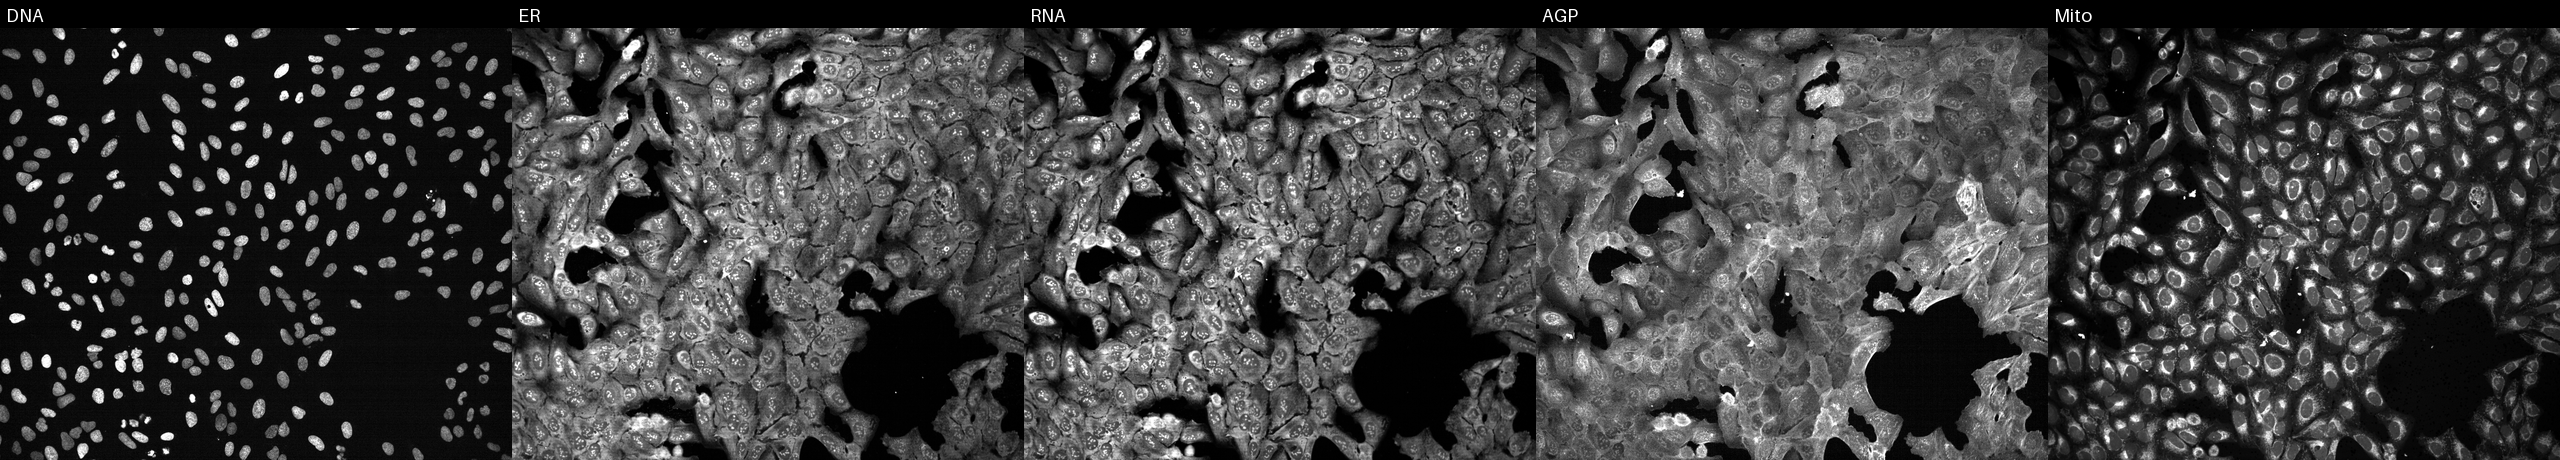
U2OS cells, Cell Painting assay, following CRISPR knockout of RAB35. The five panels, left to right, show Hoechst 33342, concanavalin A, SYTO 14, phalloidin and WGA, MitoTracker. Each panel is percentile-stretched 16-bit fluorescence. Source 13, plate CP-CC9-R2-01, well J19.